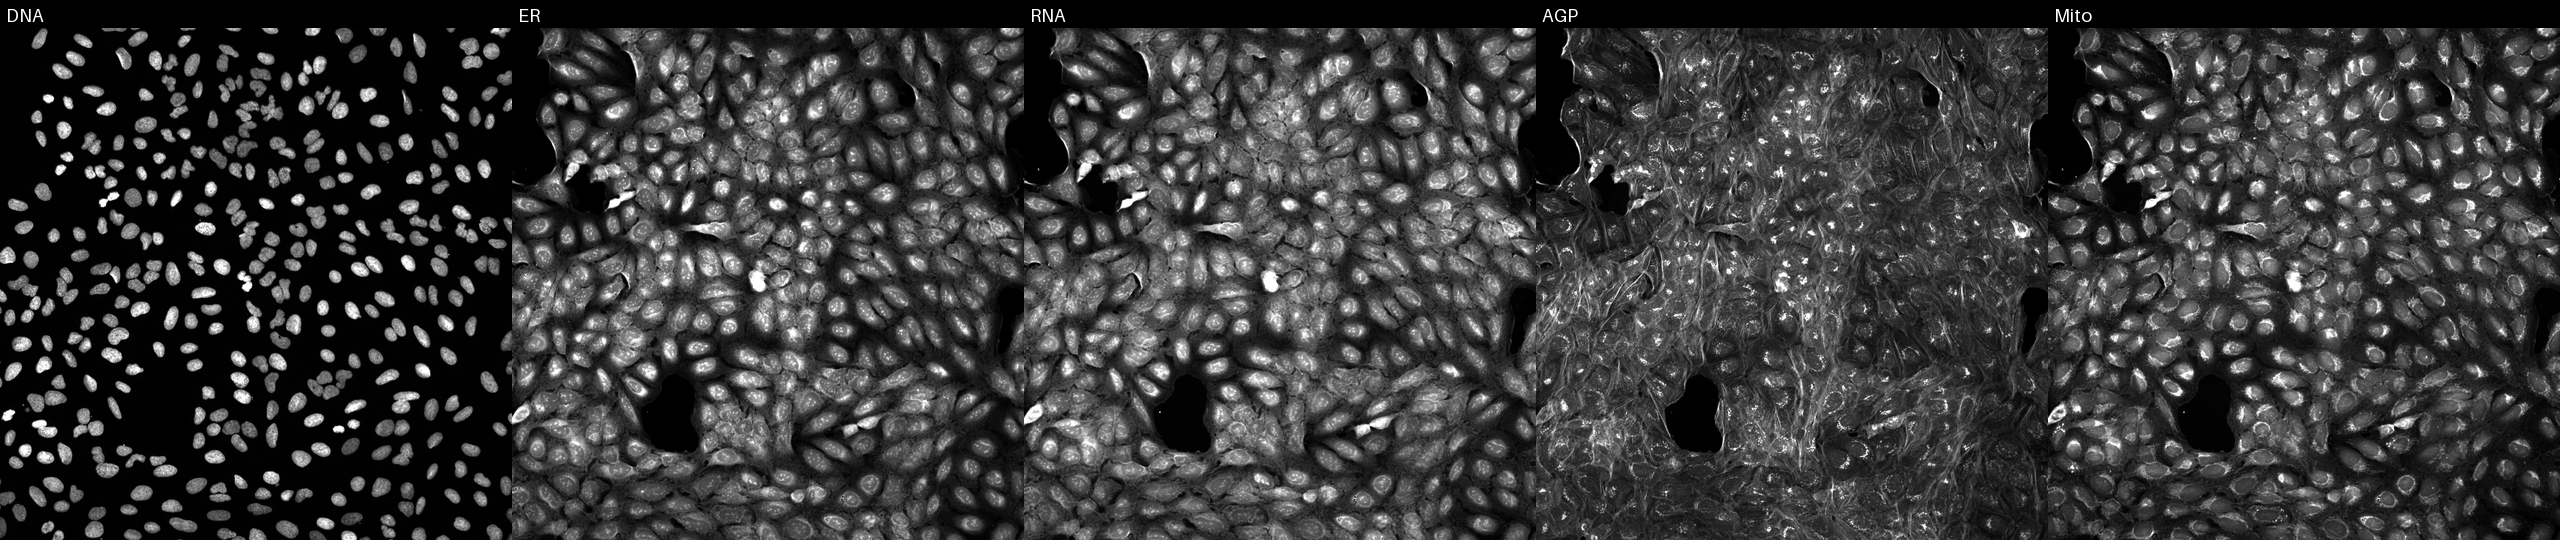
U2OS cells, Cell Painting assay, perturbed with a small-molecule compound (InChIKey JBJVEVAAYISNNL-UHFFFAOYSA-N). From left to right: Hoechst 33342, concanavalin A, SYTO 14, phalloidin and WGA, MitoTracker. Each panel is percentile-stretched 16-bit fluorescence.